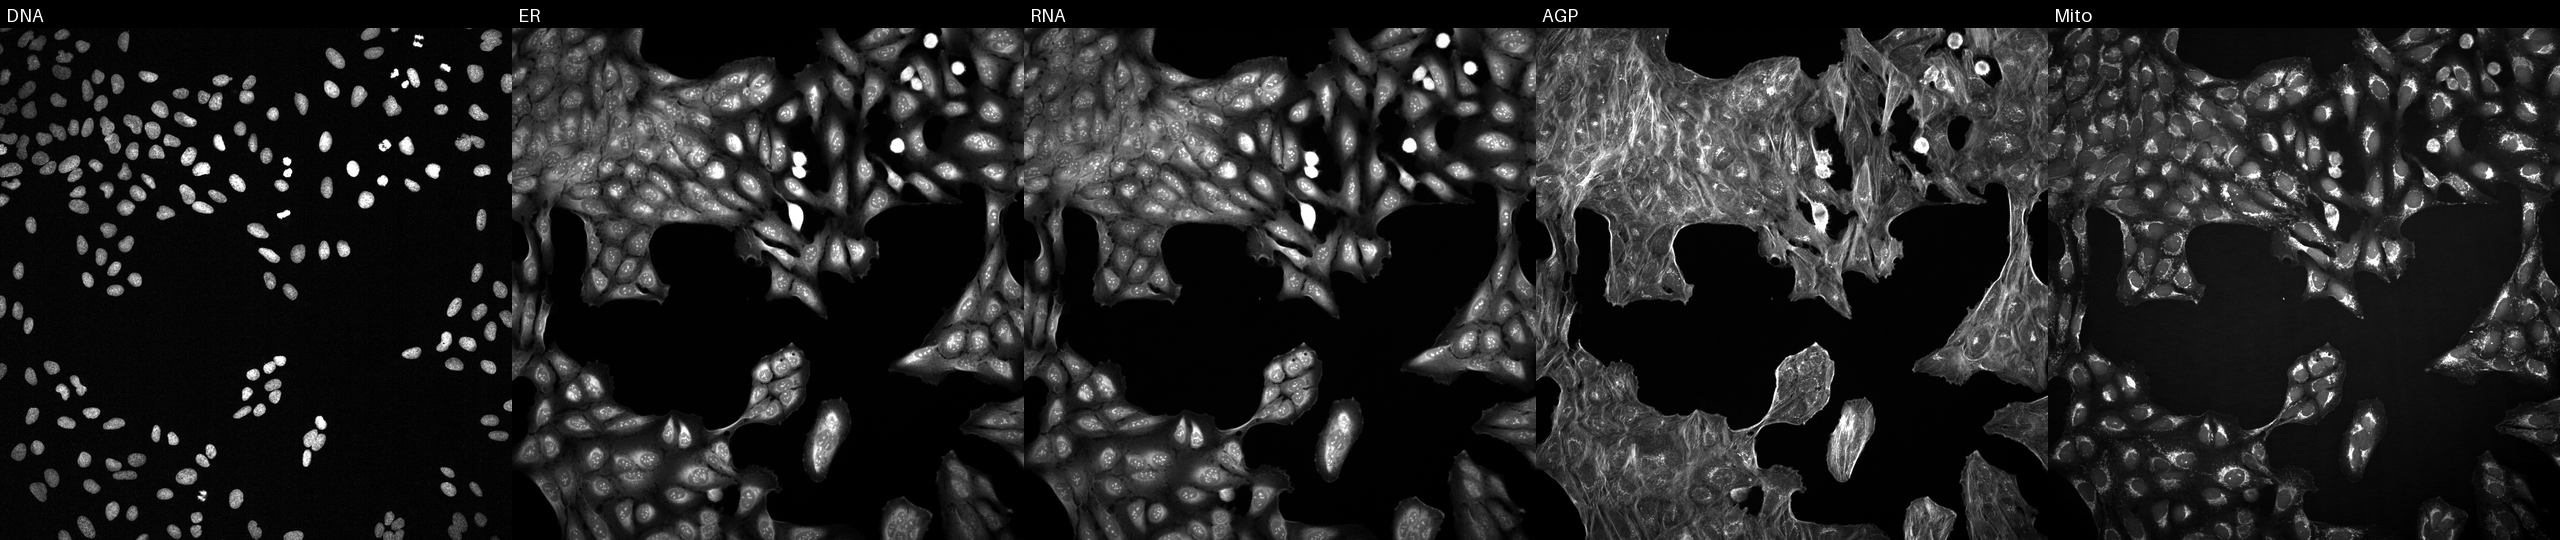
Five-channel Cell Painting image of U2OS cells with an unidentified perturbation (not annotated in JUMP metadata). The five panels, left to right, show DNA, ER, RNA, AGP, and Mito.